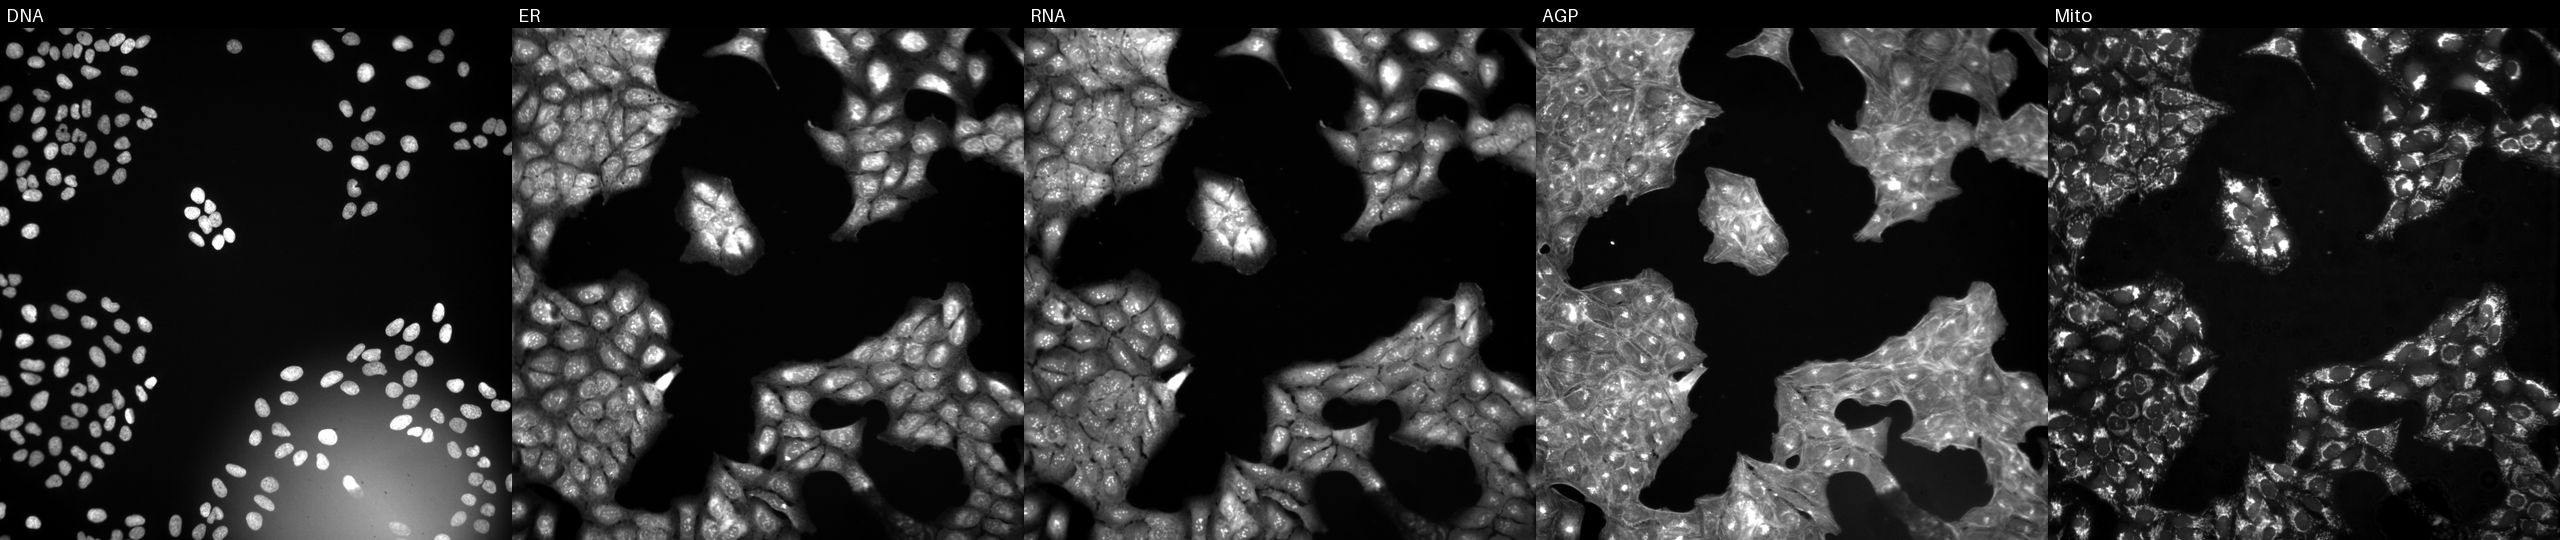
High-content fluorescence microscopy (Cell Painting). Cell line: U2OS. Perturbation: exposed to a small-molecule compound (InChIKey MENNDDDTIIZDDN-UHFFFAOYSA-N) (JUMP id JCP2022_053626). Panels show, left to right, Hoechst 33342, concanavalin A, SYTO 14, phalloidin and WGA, MitoTracker.